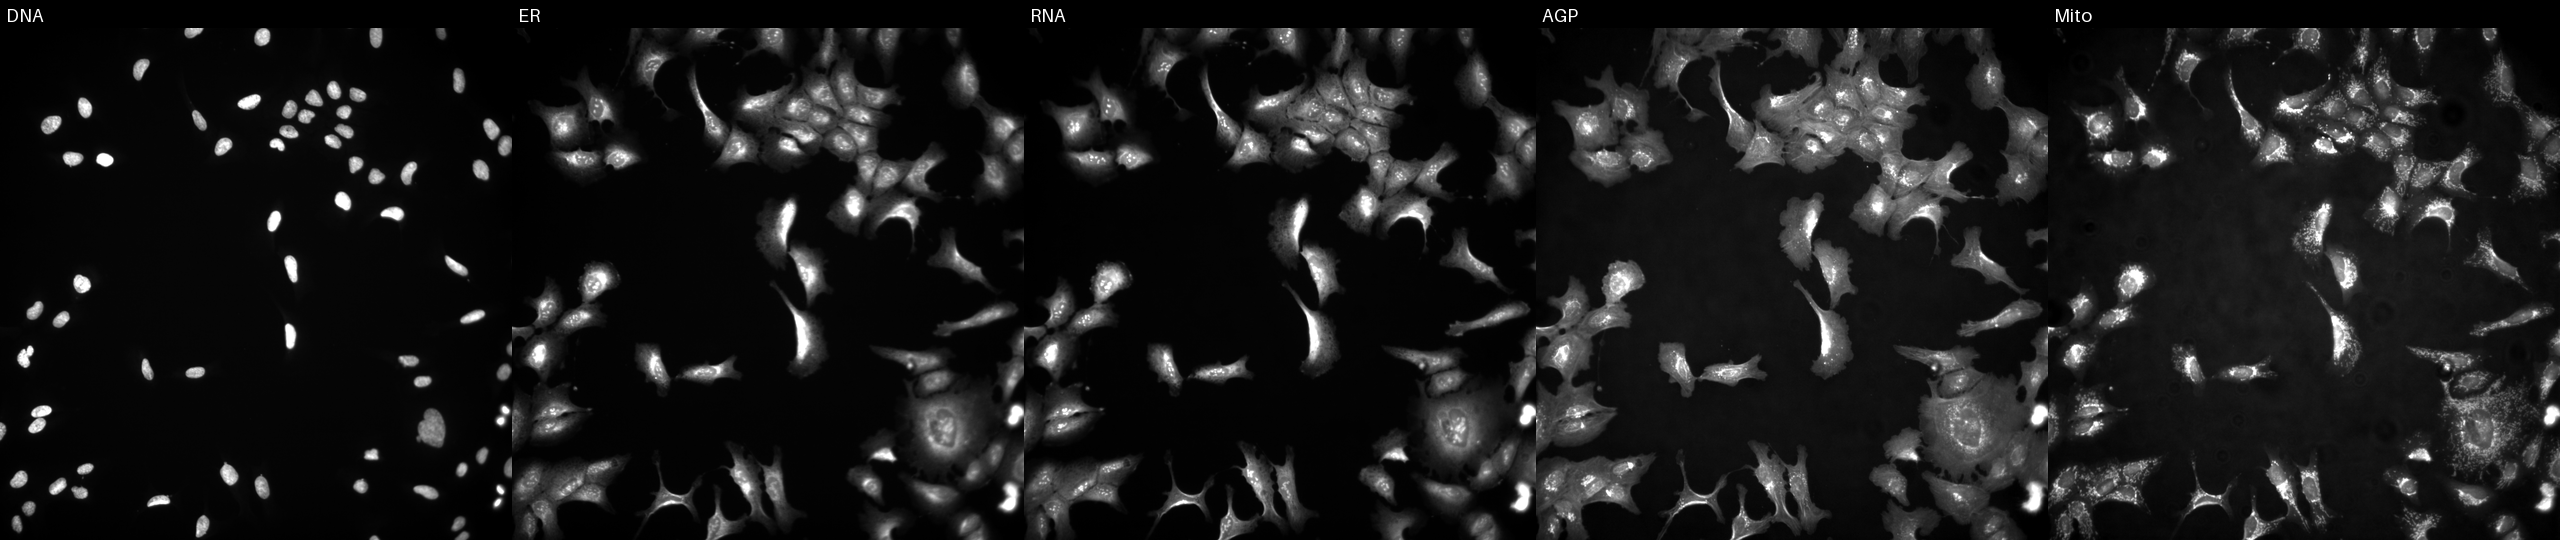
This image strip shows the five Cell Painting channels for a single field of U2OS cells transduced with an ORF construct for SLC30A5. The five panels, left to right, show DNA (nuclei); ER (endoplasmic reticulum); RNA (nucleoli and cytoplasmic RNA); AGP (actin cytoskeleton, Golgi, and plasma membrane); Mito (mitochondria). Source 4, plate BR00124787, well K23.